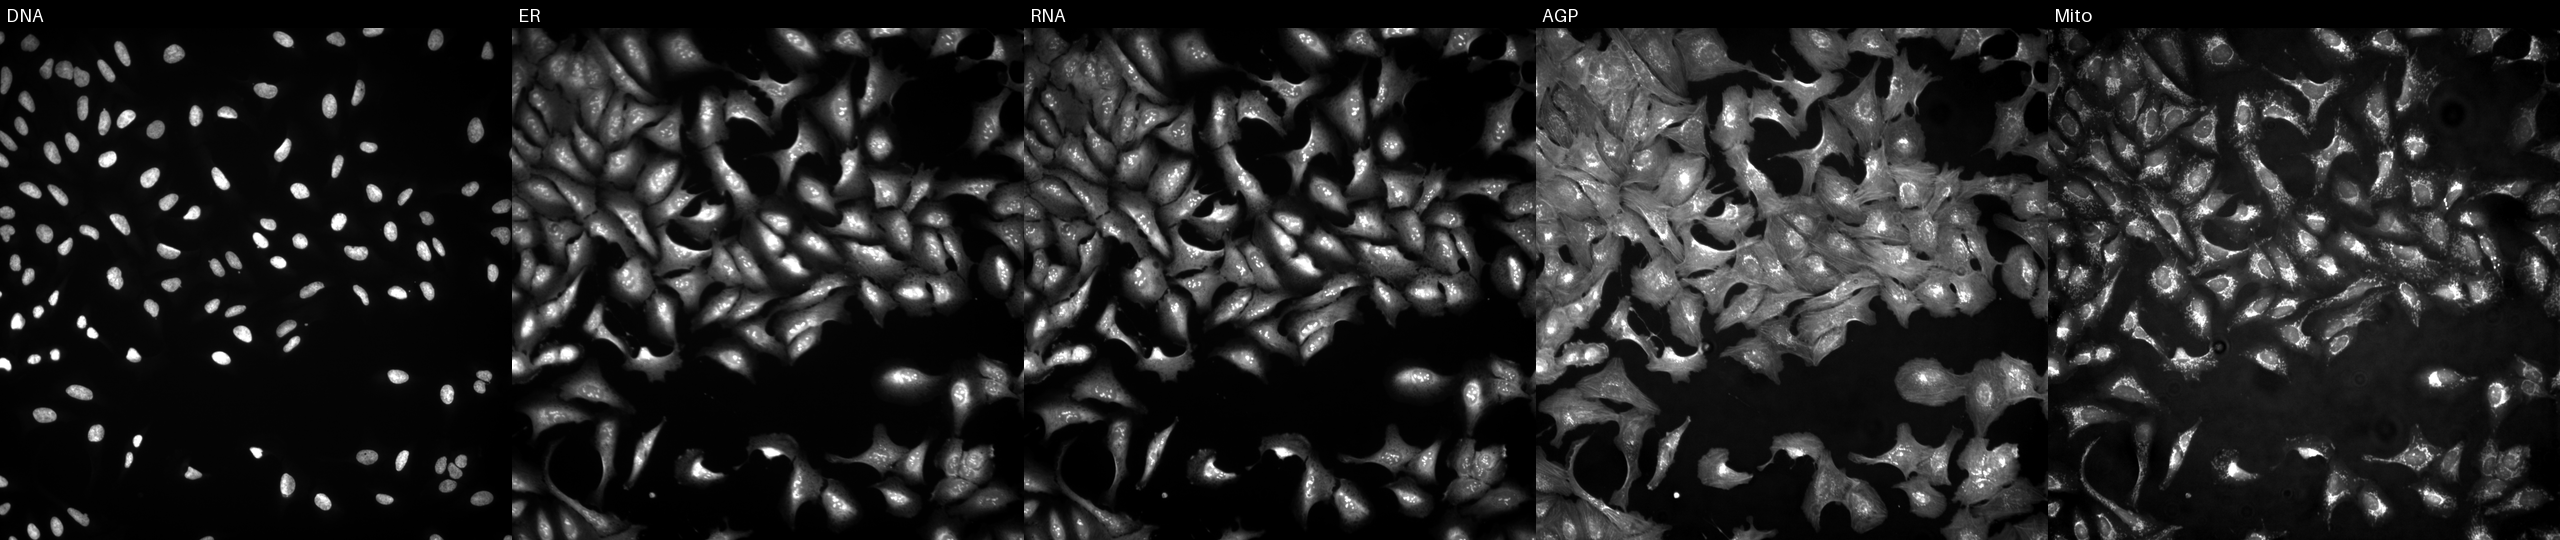
The five panels, left to right, show Hoechst 33342, concanavalin A, SYTO 14, phalloidin and WGA, MitoTracker. U2OS osteosarcoma cells with ANKHD1 overexpressed (ORF) (JUMP id JCP2022_911284). Cell Painting assay, JUMP-CP dataset. Source 4, plate BR00124784, well E03.